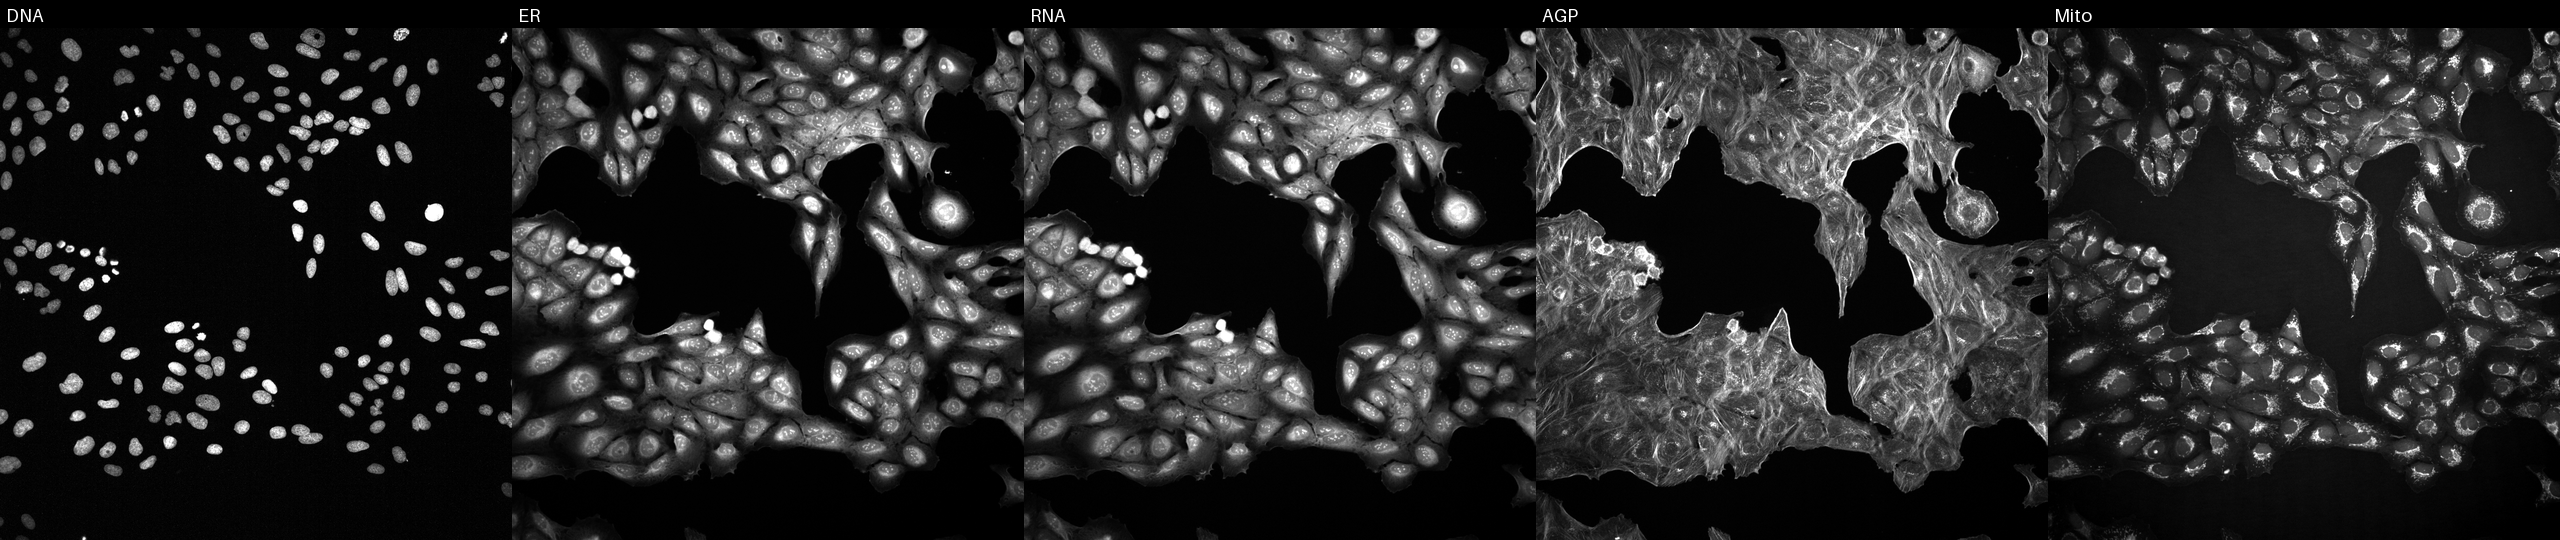
From left to right: DNA, ER, RNA, AGP, and Mito. U2OS osteosarcoma cells with an unidentified perturbation (not annotated in JUMP metadata). Cell Painting assay, JUMP-CP dataset. Source 2, plate 1053601763, well J08.